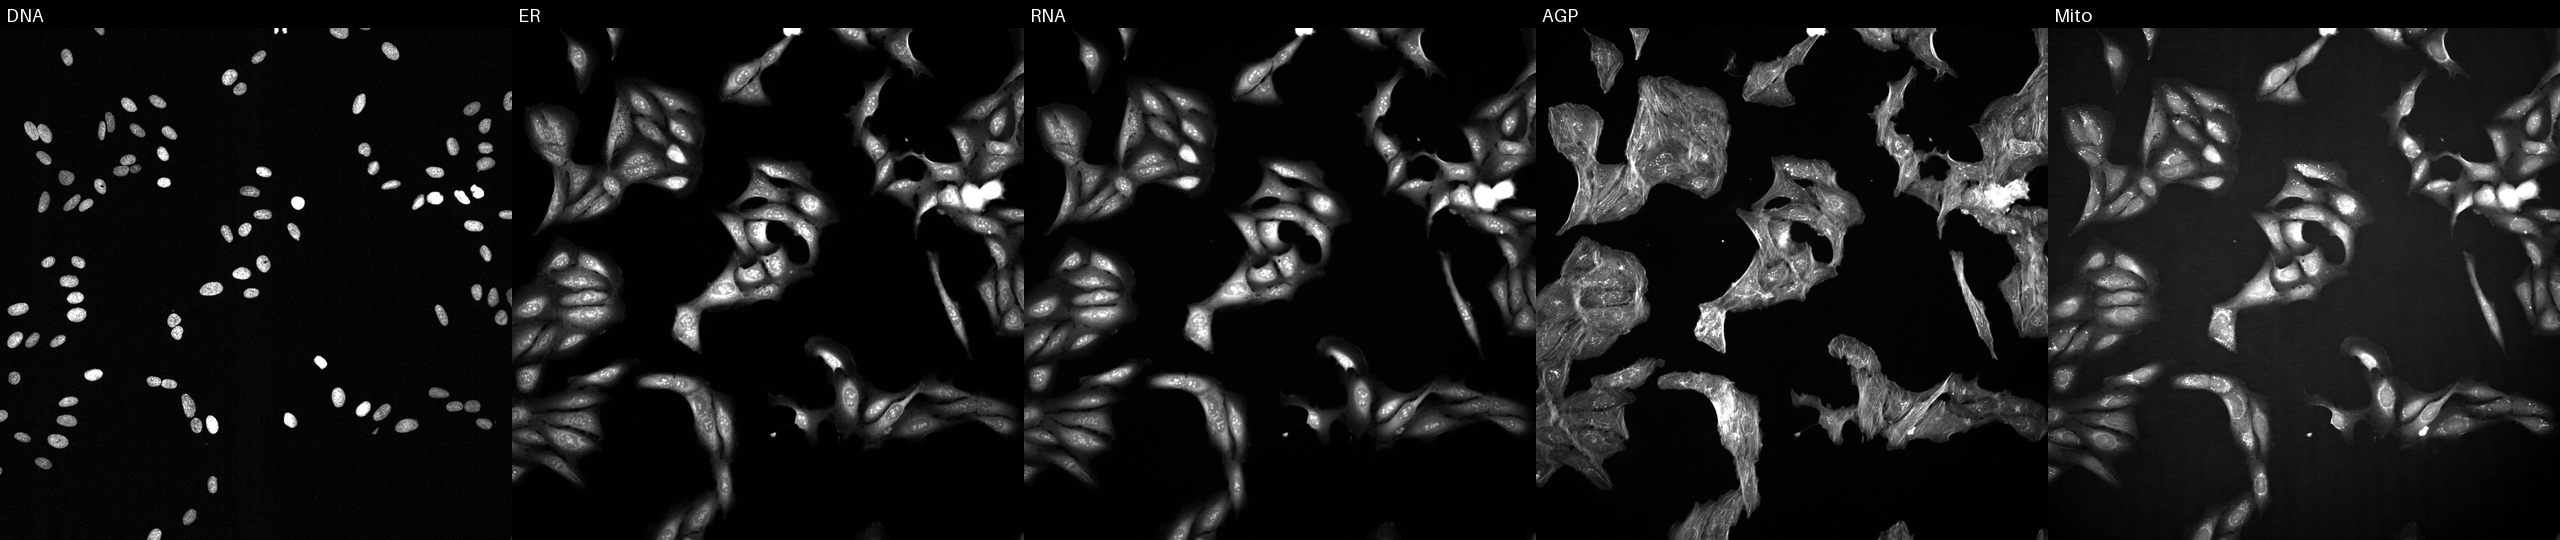
U2OS cells, Cell Painting assay, exposed to a small-molecule compound. From left to right: DNA (nuclei); ER (endoplasmic reticulum); RNA (nucleoli and cytoplasmic RNA); AGP (actin cytoskeleton, Golgi, and plasma membrane); Mito (mitochondria). Each panel is percentile-stretched 16-bit fluorescence. Source 2, plate 1053601756, well G06.